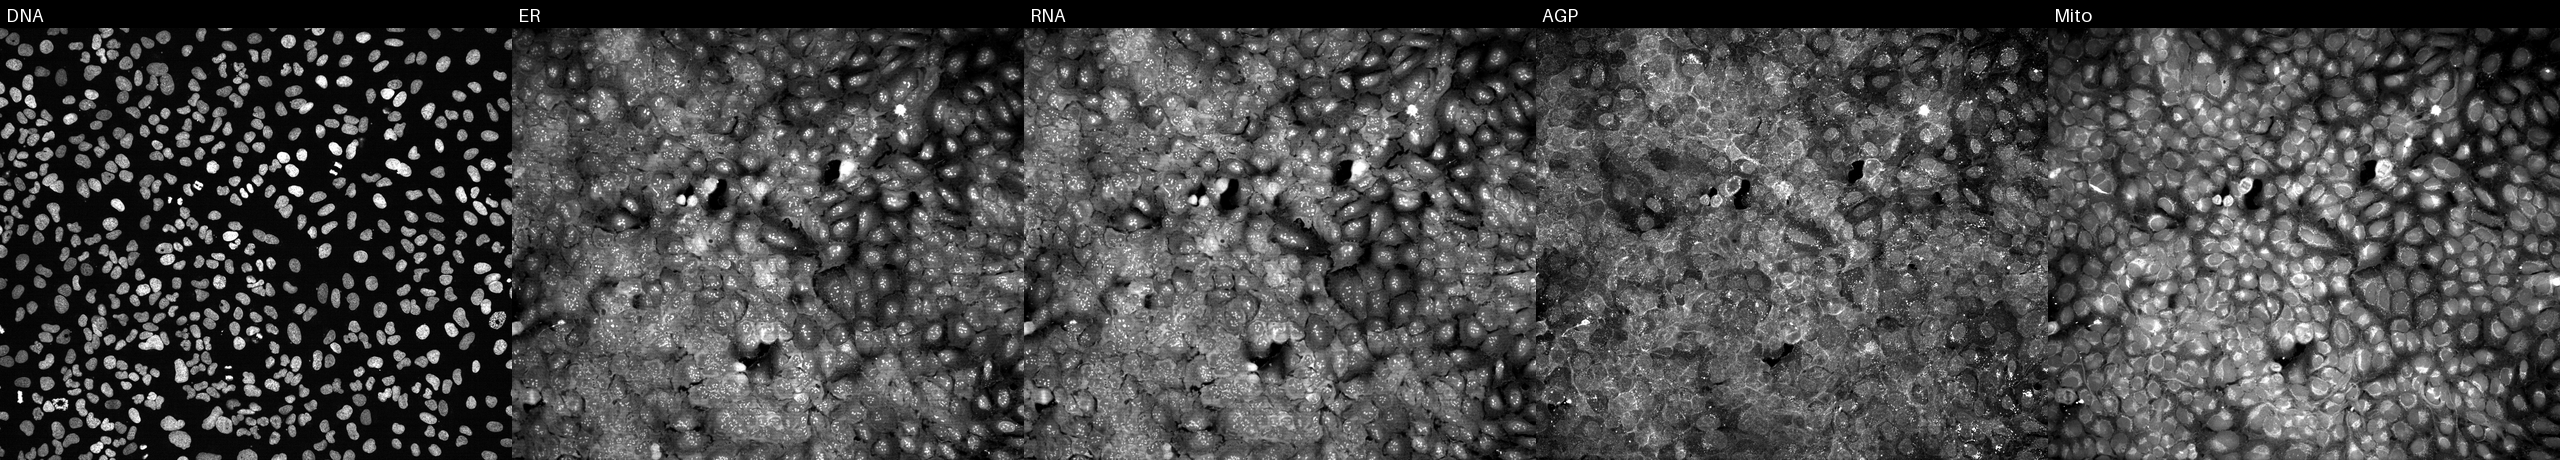
High-content fluorescence microscopy (Cell Painting). Cell line: U2OS. Perturbation: CRISPR-edited to disrupt AANAT. Panels show, left to right, DNA, ER, RNA, AGP, and Mito.